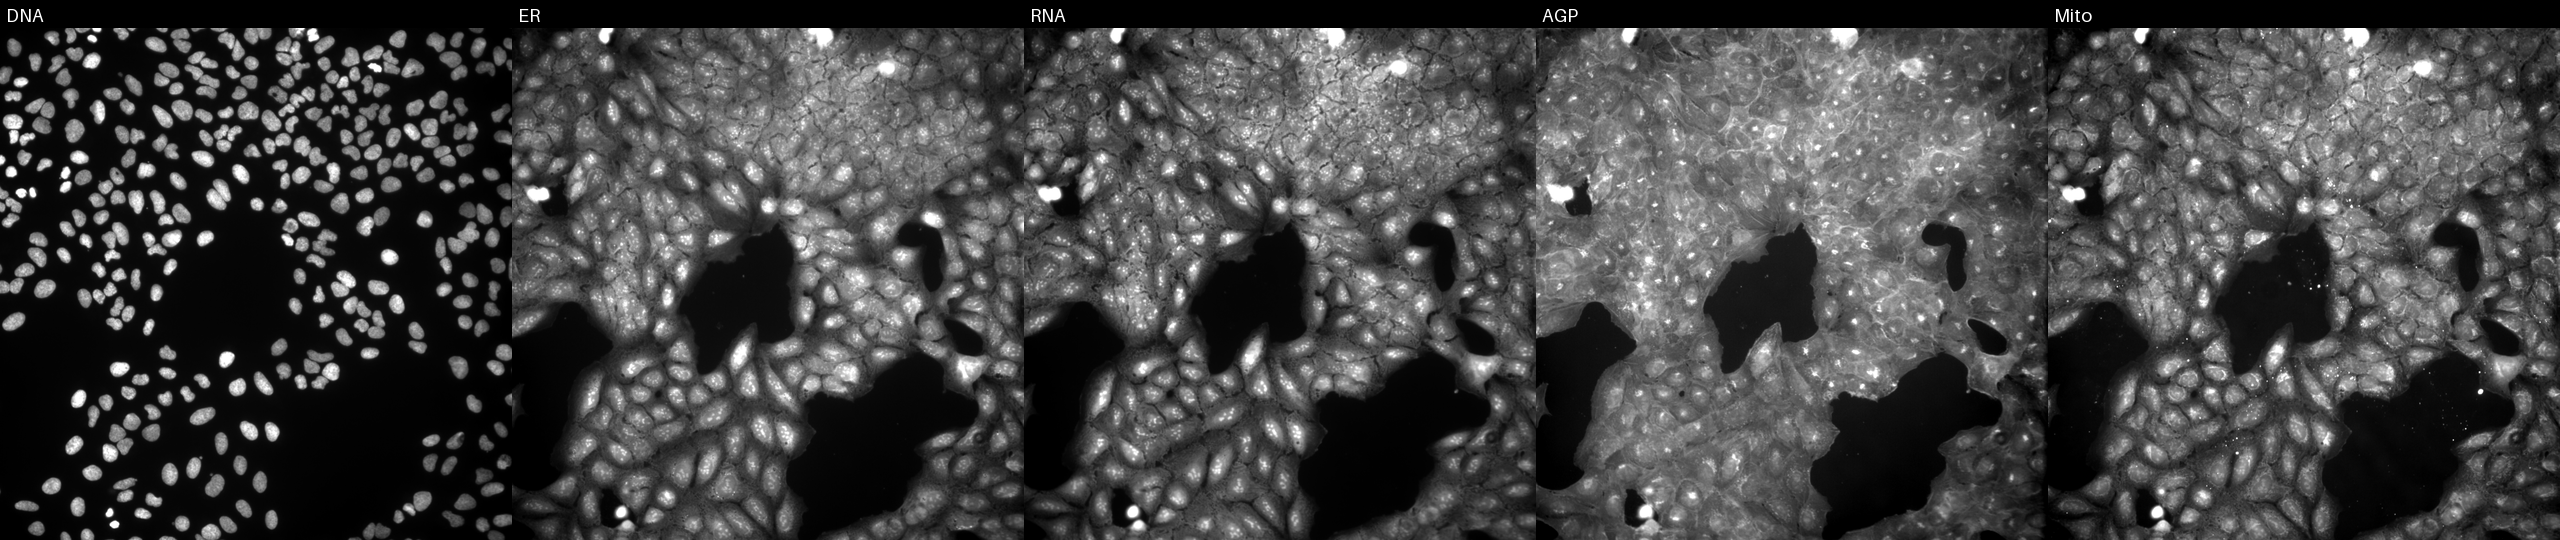
High-content fluorescence microscopy (Cell Painting). Cell line: U2OS. Perturbation: perturbed with a small-molecule compound [SMILES: CC(=O)Oc1cccc(NC(=O)c2ccc3c(c2)C(=O)N(CC(C)C)C3=O)c1]. The five panels, left to right, show DNA (nuclei); ER (endoplasmic reticulum); RNA (nucleoli and cytoplasmic RNA); AGP (actin cytoskeleton, Golgi, and plasma membrane); Mito (mitochondria).